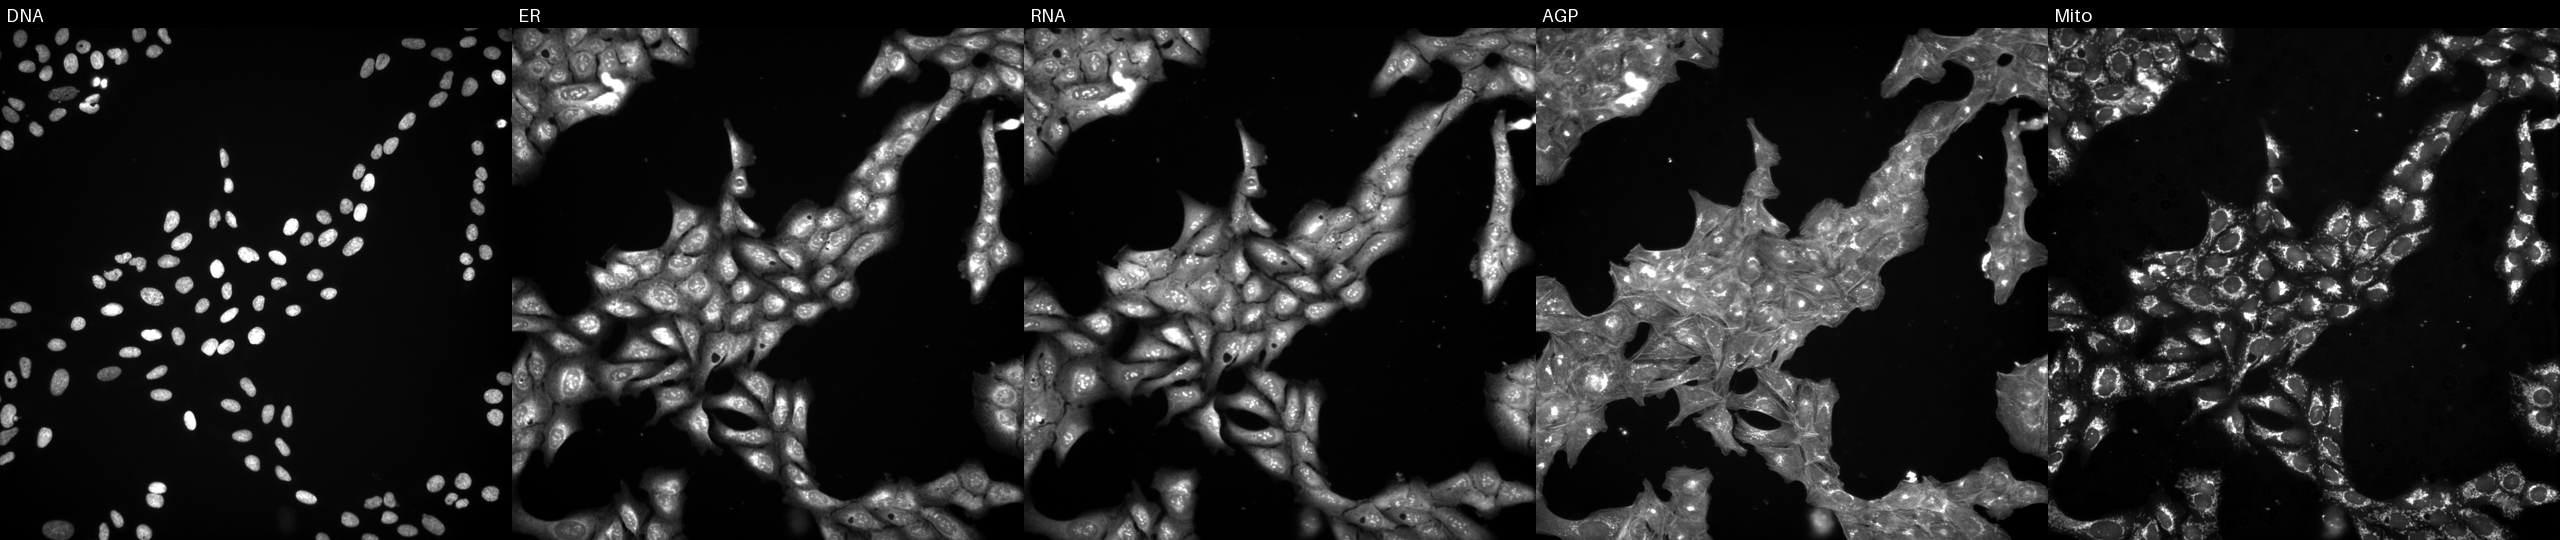
From left to right: DNA (nuclei); ER (endoplasmic reticulum); RNA (nucleoli and cytoplasmic RNA); AGP (actin cytoskeleton, Golgi, and plasma membrane); Mito (mitochondria). U2OS osteosarcoma cells perturbed with a small-molecule compound (InChIKey HMMJKDJDJCYCBK-UHFFFAOYSA-N). Cell Painting assay, JUMP-CP dataset.